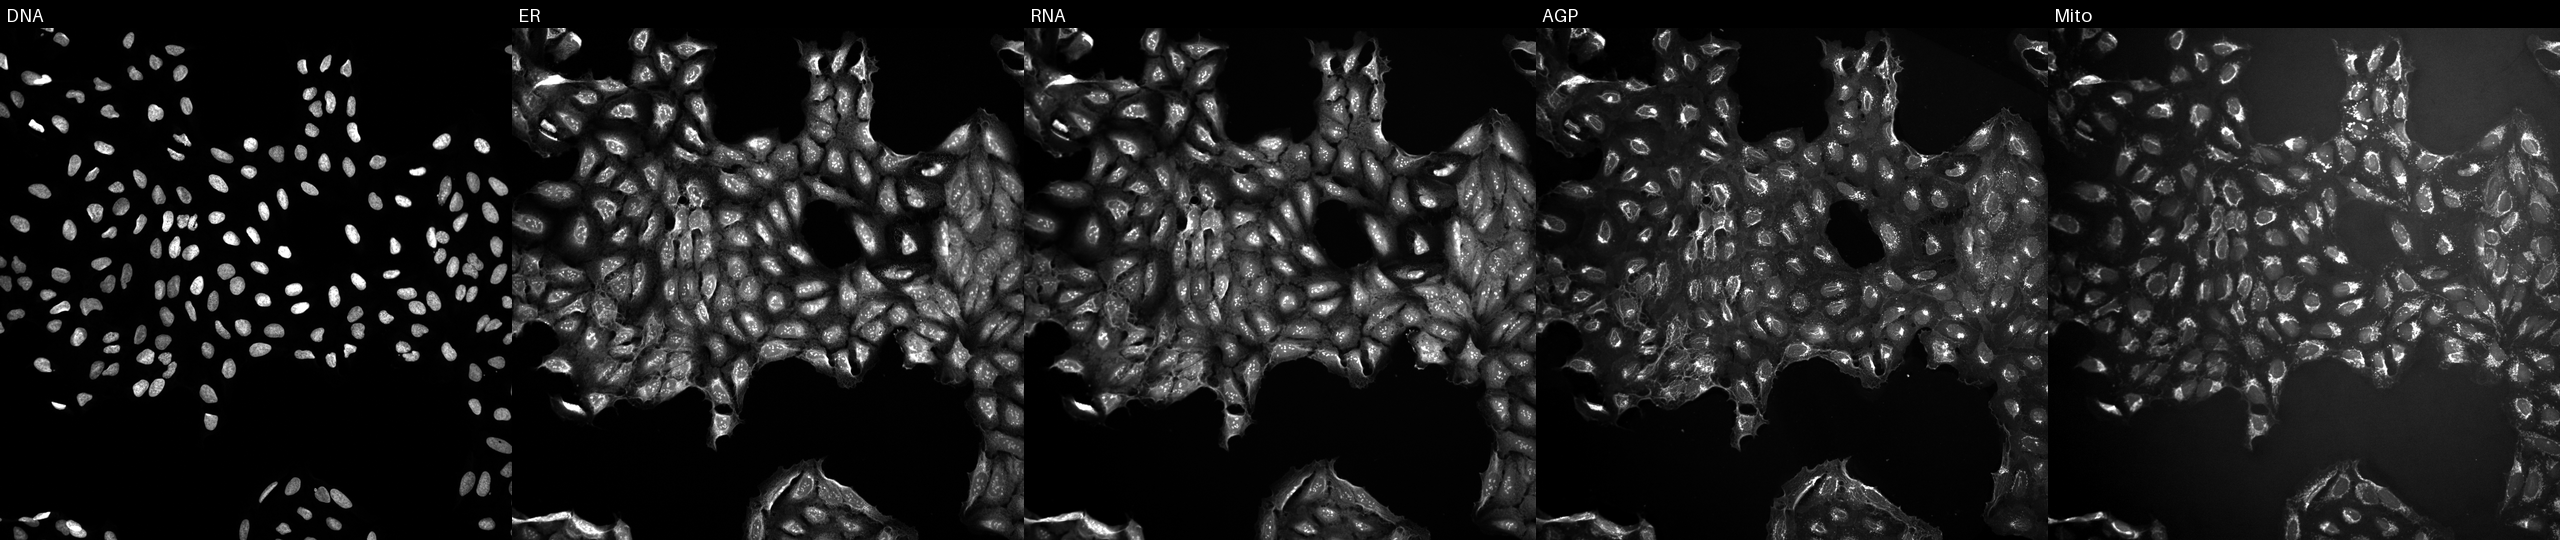
JUMP Cell Painting — TARGET2 plate. U2OS cells treated with DMSO vehicle only (negative control). Channels (left→right): DNA, ER, RNA, AGP, and Mito. Source 10, plate Dest210803-153958, well G19.